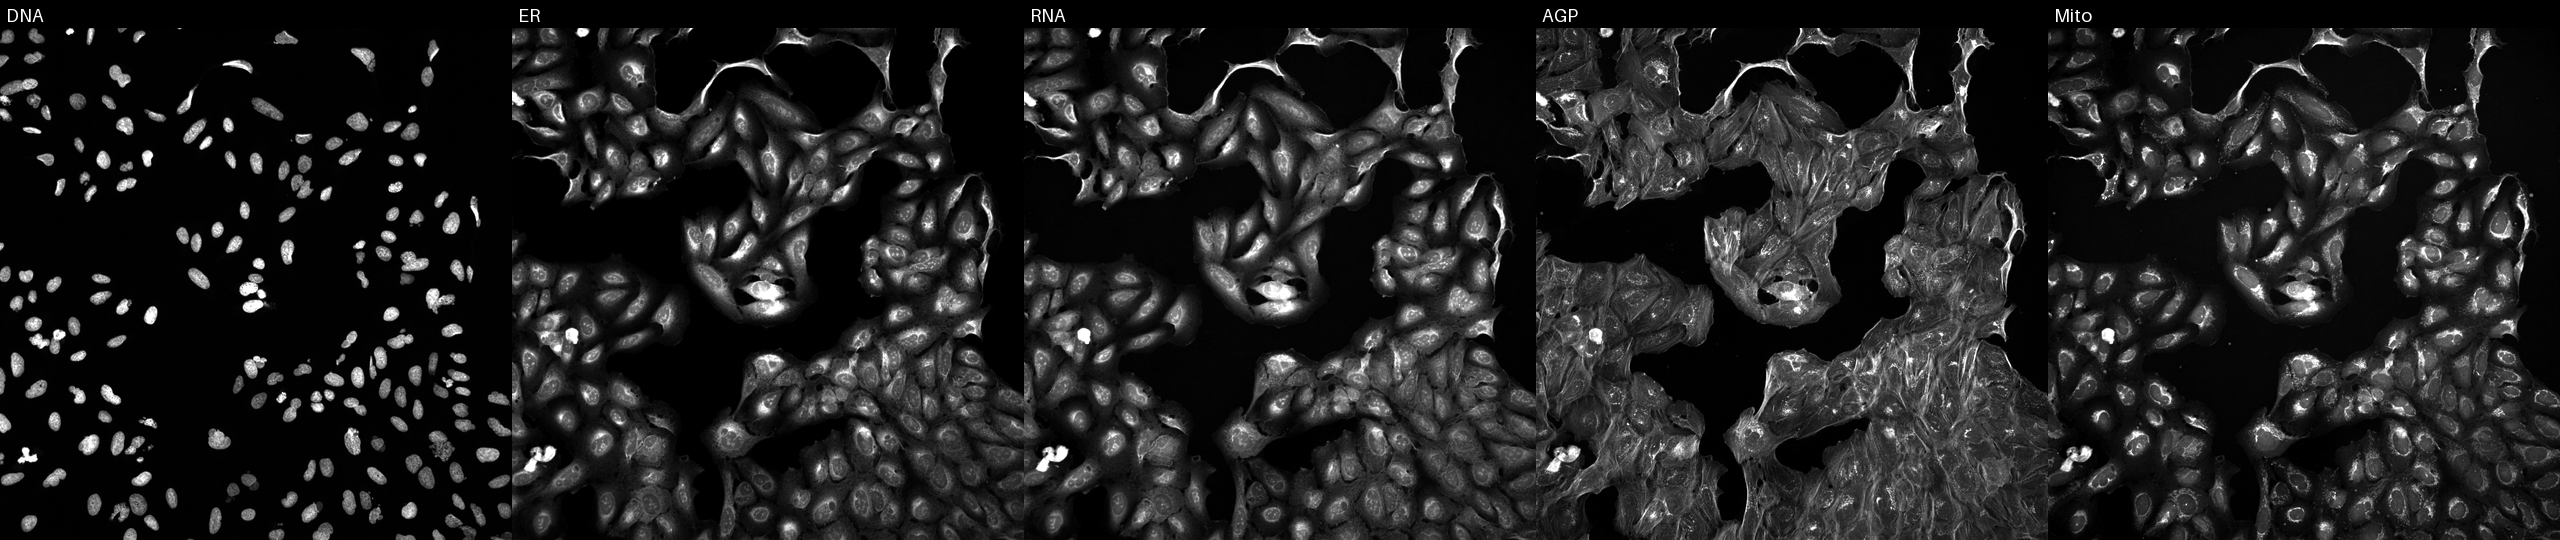
Five-channel Cell Painting image of U2OS cells treated with a small-molecule compound (InChIKey HSTZMXCBWJGKHG-UHFFFAOYSA-N). The five panels, left to right, show DNA (nuclei); ER (endoplasmic reticulum); RNA (nucleoli and cytoplasmic RNA); AGP (actin cytoskeleton, Golgi, and plasma membrane); Mito (mitochondria).